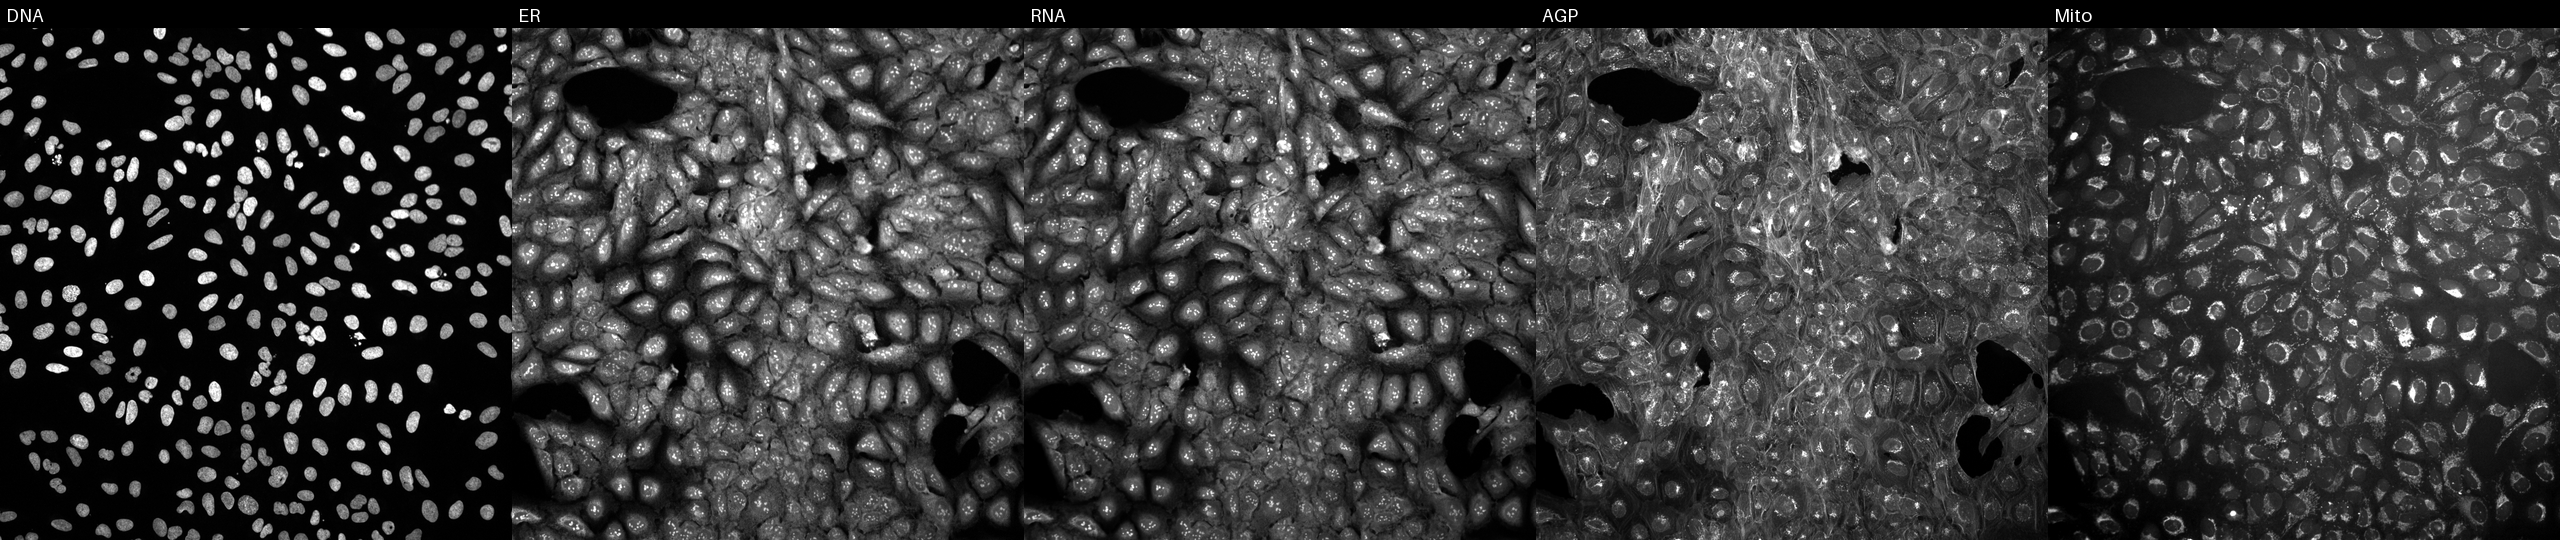
U2OS cells, Cell Painting assay, treated with a small-molecule compound (InChIKey KBJUCVLUDHLBKP-UHFFFAOYSA-N) (JUMP id JCP2022_043507). From left to right: Hoechst 33342, concanavalin A, SYTO 14, phalloidin and WGA, MitoTracker. Each panel is percentile-stretched 16-bit fluorescence. Source 10, plate Dest210531-152149, well E10.